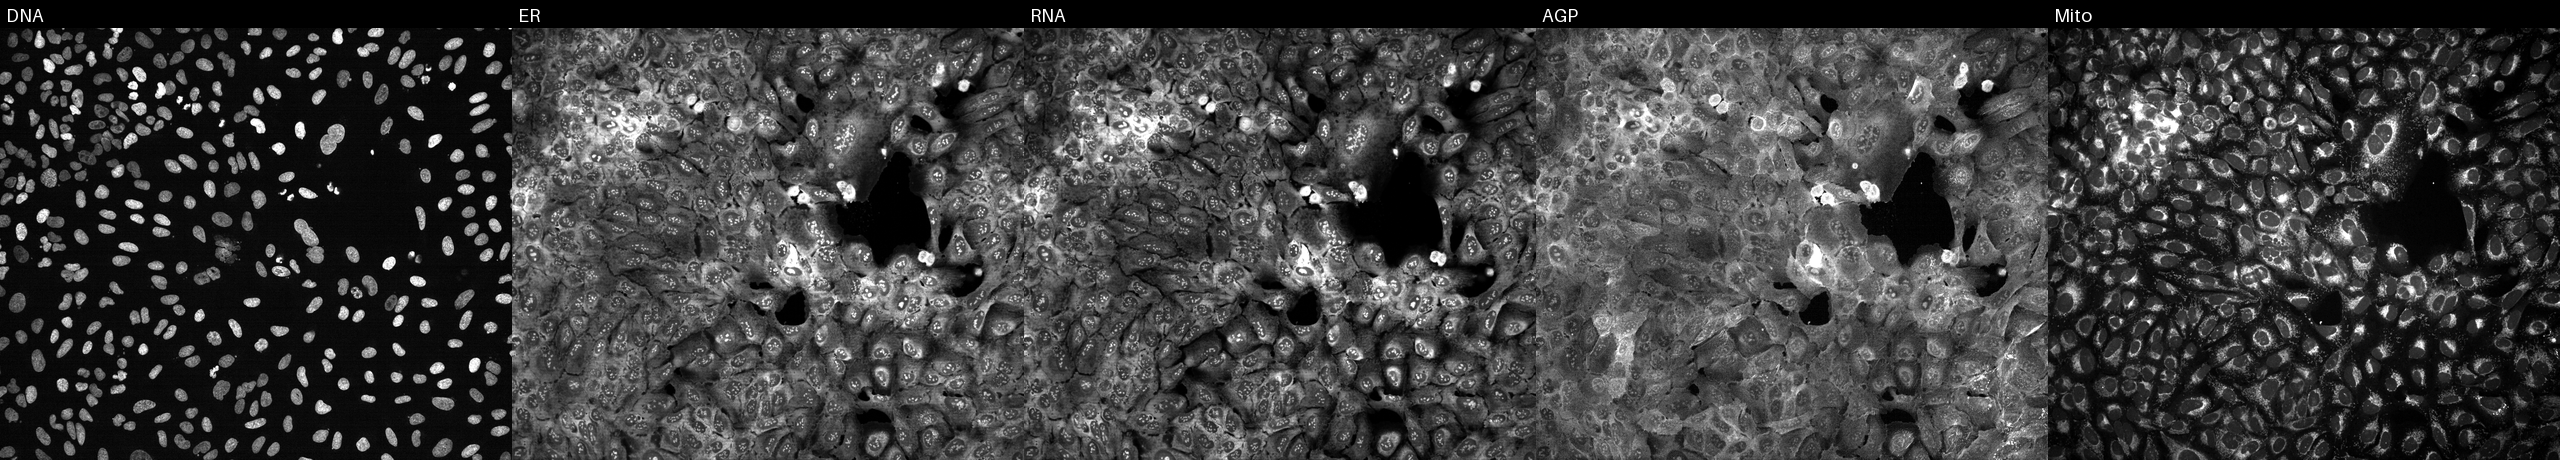
U2OS cells, Cell Painting assay, with TAC3 knocked out by CRISPR. The five panels, left to right, show DNA (nuclei); ER (endoplasmic reticulum); RNA (nucleoli and cytoplasmic RNA); AGP (actin cytoskeleton, Golgi, and plasma membrane); Mito (mitochondria). Each panel is percentile-stretched 16-bit fluorescence. Source 13, plate CP-CC9-R3-01, well P16.